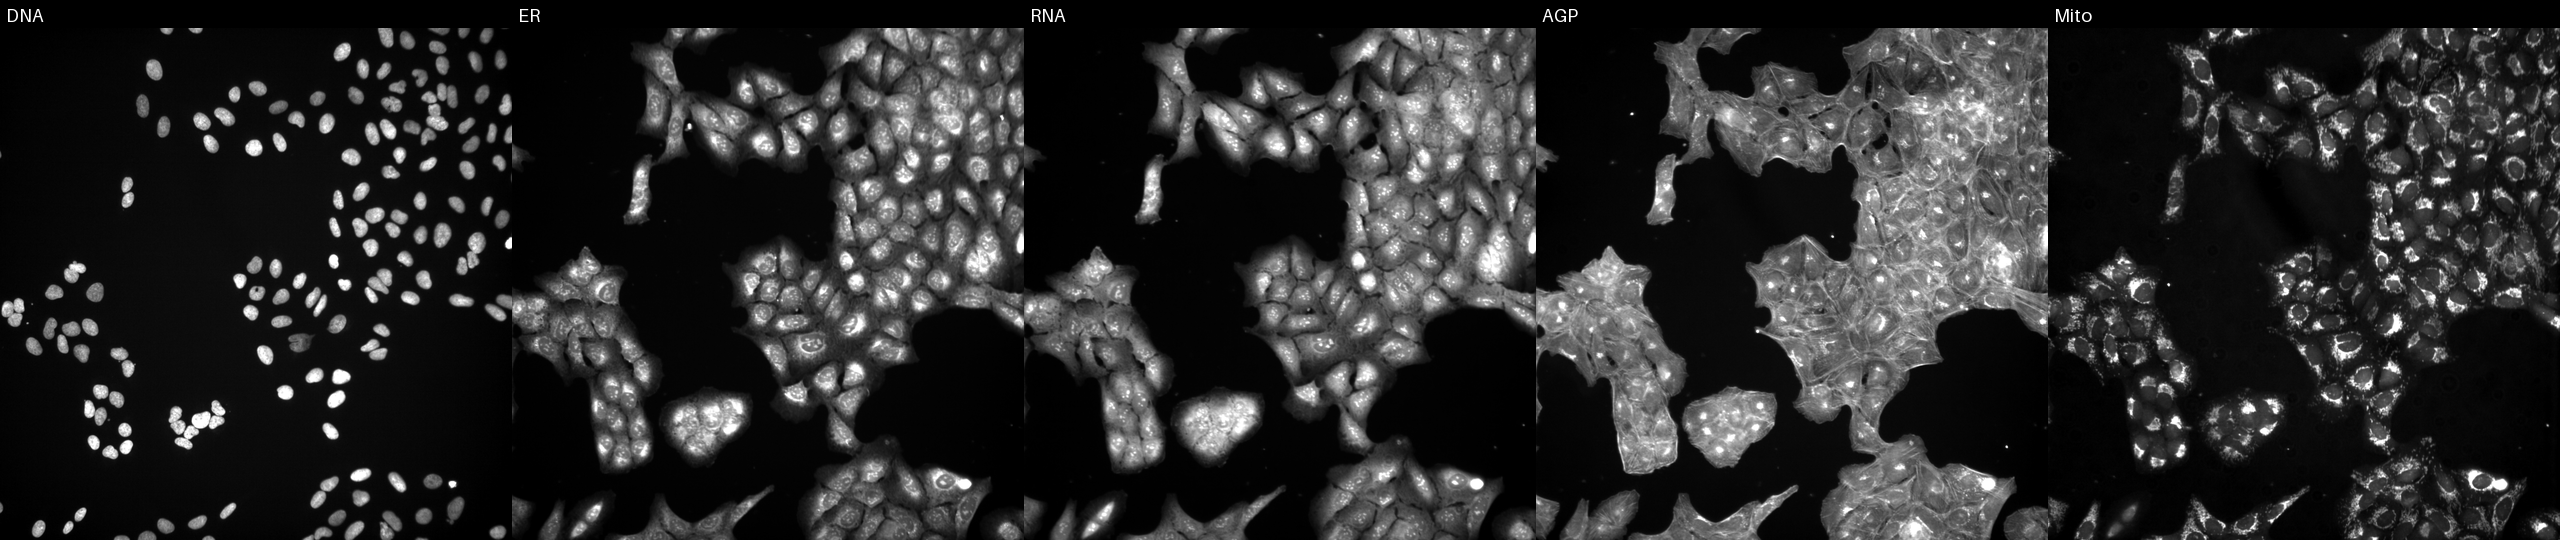
U2OS cells, Cell Painting assay, exposed to a small-molecule compound. Panels show, left to right, Hoechst 33342, concanavalin A, SYTO 14, phalloidin and WGA, MitoTracker. Each panel is percentile-stretched 16-bit fluorescence.